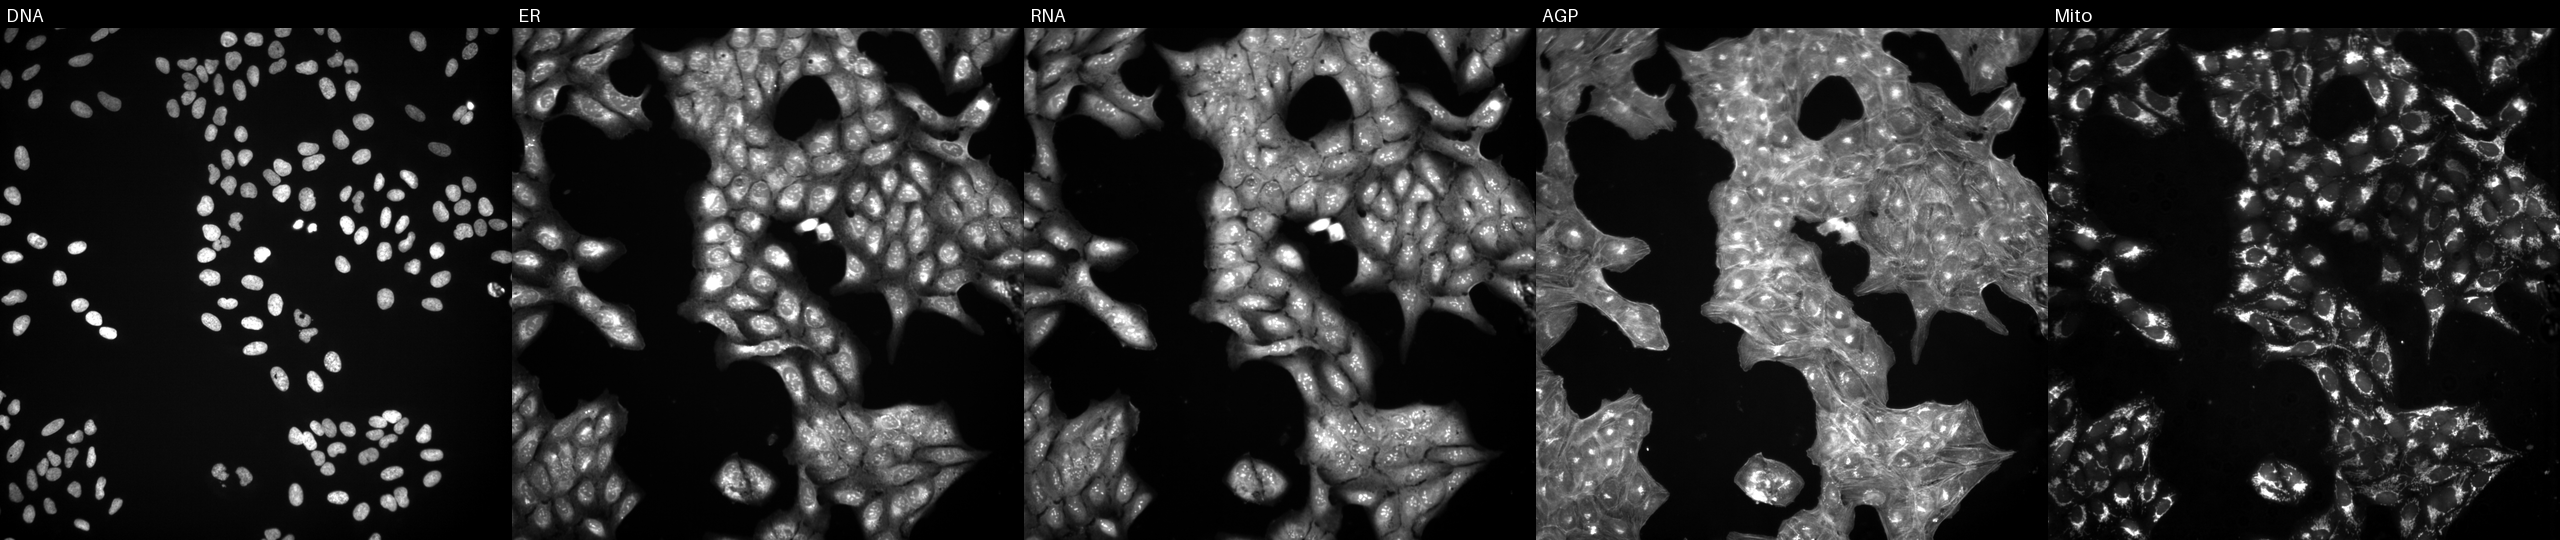
From left to right: DNA (nuclei); ER (endoplasmic reticulum); RNA (nucleoli and cytoplasmic RNA); AGP (actin cytoskeleton, Golgi, and plasma membrane); Mito (mitochondria). U2OS osteosarcoma cells exposed to DMSO alone as a negative control (JUMP id JCP2022_033924). Cell Painting assay, JUMP-CP dataset. Source 3, plate JCPQC051, well D09.